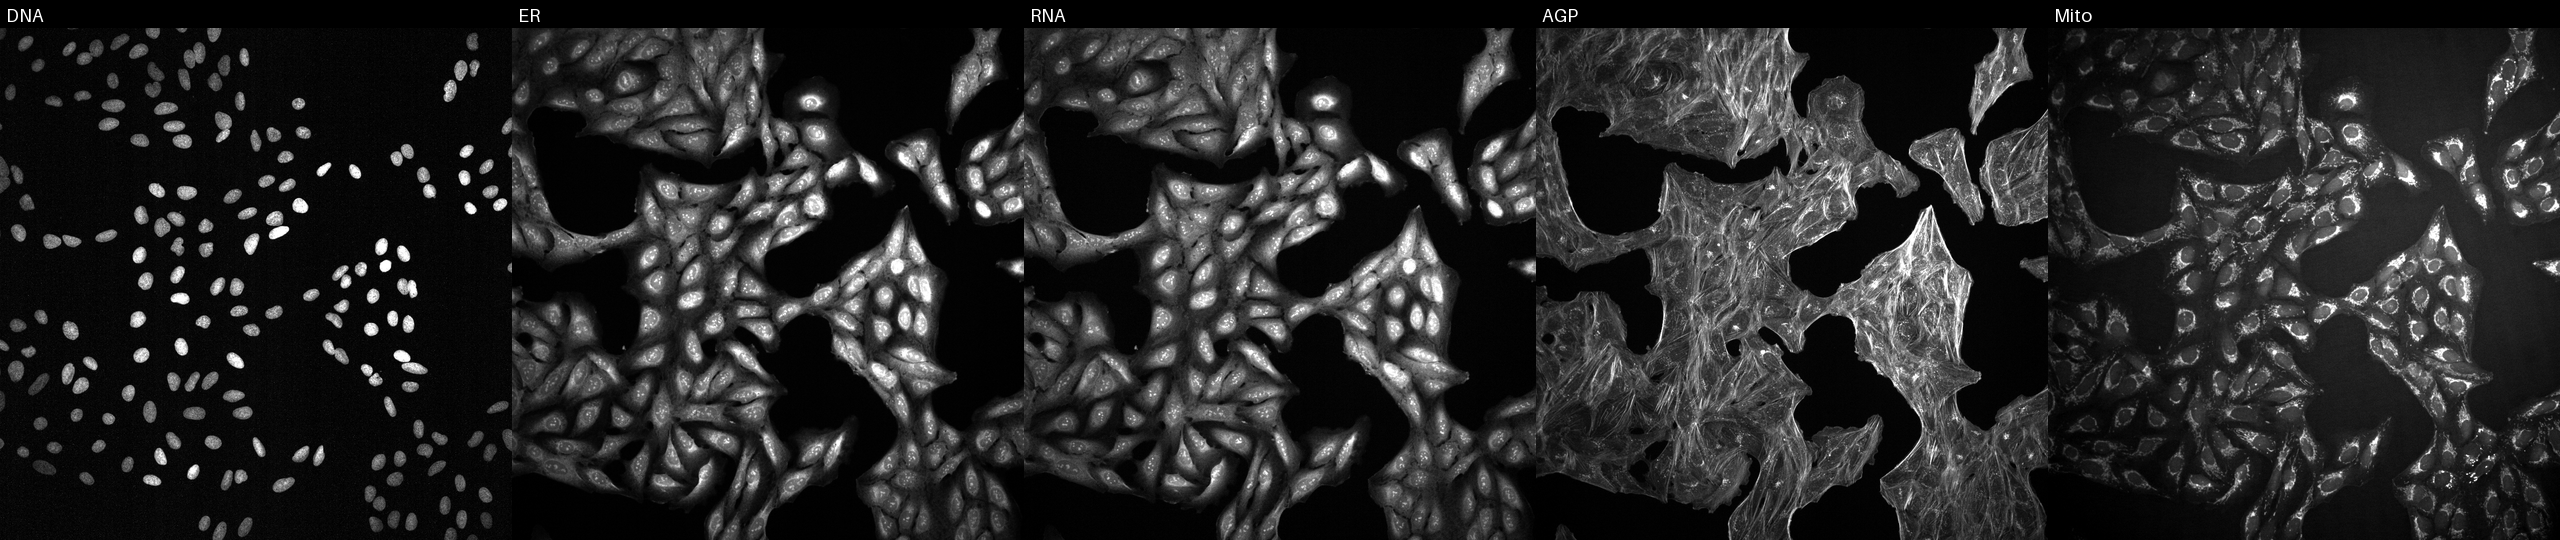
This image strip shows the five Cell Painting channels for a single field of U2OS cells treated with a small-molecule compound (InChIKey ZMUSCGJNJYXJBP-UHFFFAOYSA-N) [SMILES: CC1(C)OC2CC3C4CC=C5CC(=O)C=CC5(C)C4C(O)CC3(C)C2(C(=O)CO)O1] (JUMP id JCP2022_114322). Panels show, left to right, DNA, ER, RNA, AGP, and Mito. Source 2, plate 1053599503, well G05.